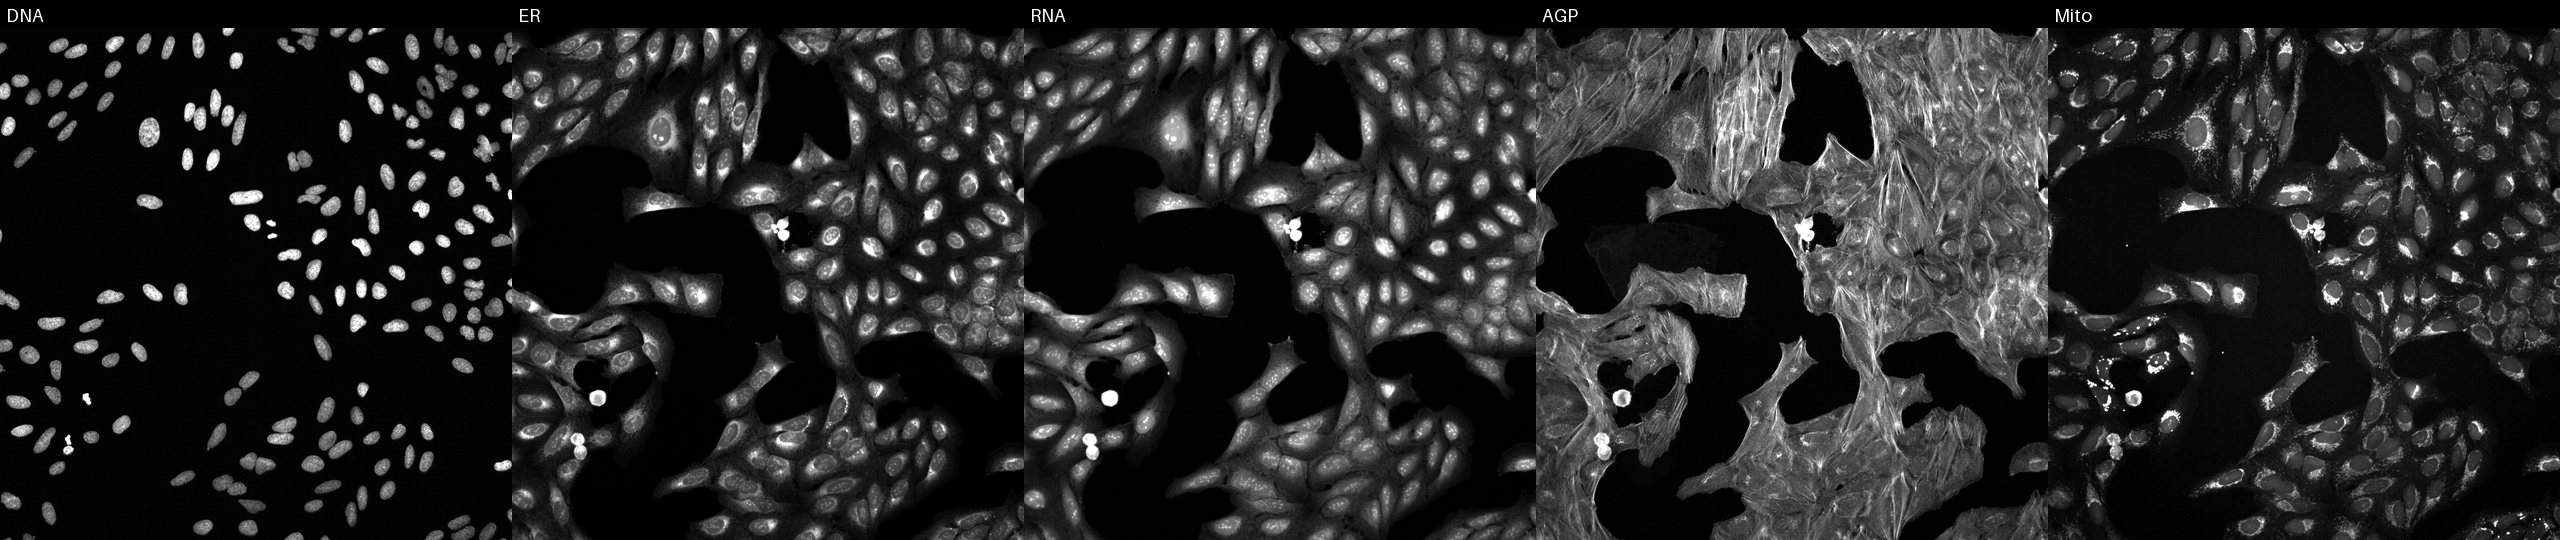
High-content fluorescence microscopy (Cell Painting). Cell line: U2OS. Perturbation: exposed to a small-molecule compound. Panels show, left to right, DNA (nuclei); ER (endoplasmic reticulum); RNA (nucleoli and cytoplasmic RNA); AGP (actin cytoskeleton, Golgi, and plasma membrane); Mito (mitochondria). Source 6, plate 110000293083, well G21.